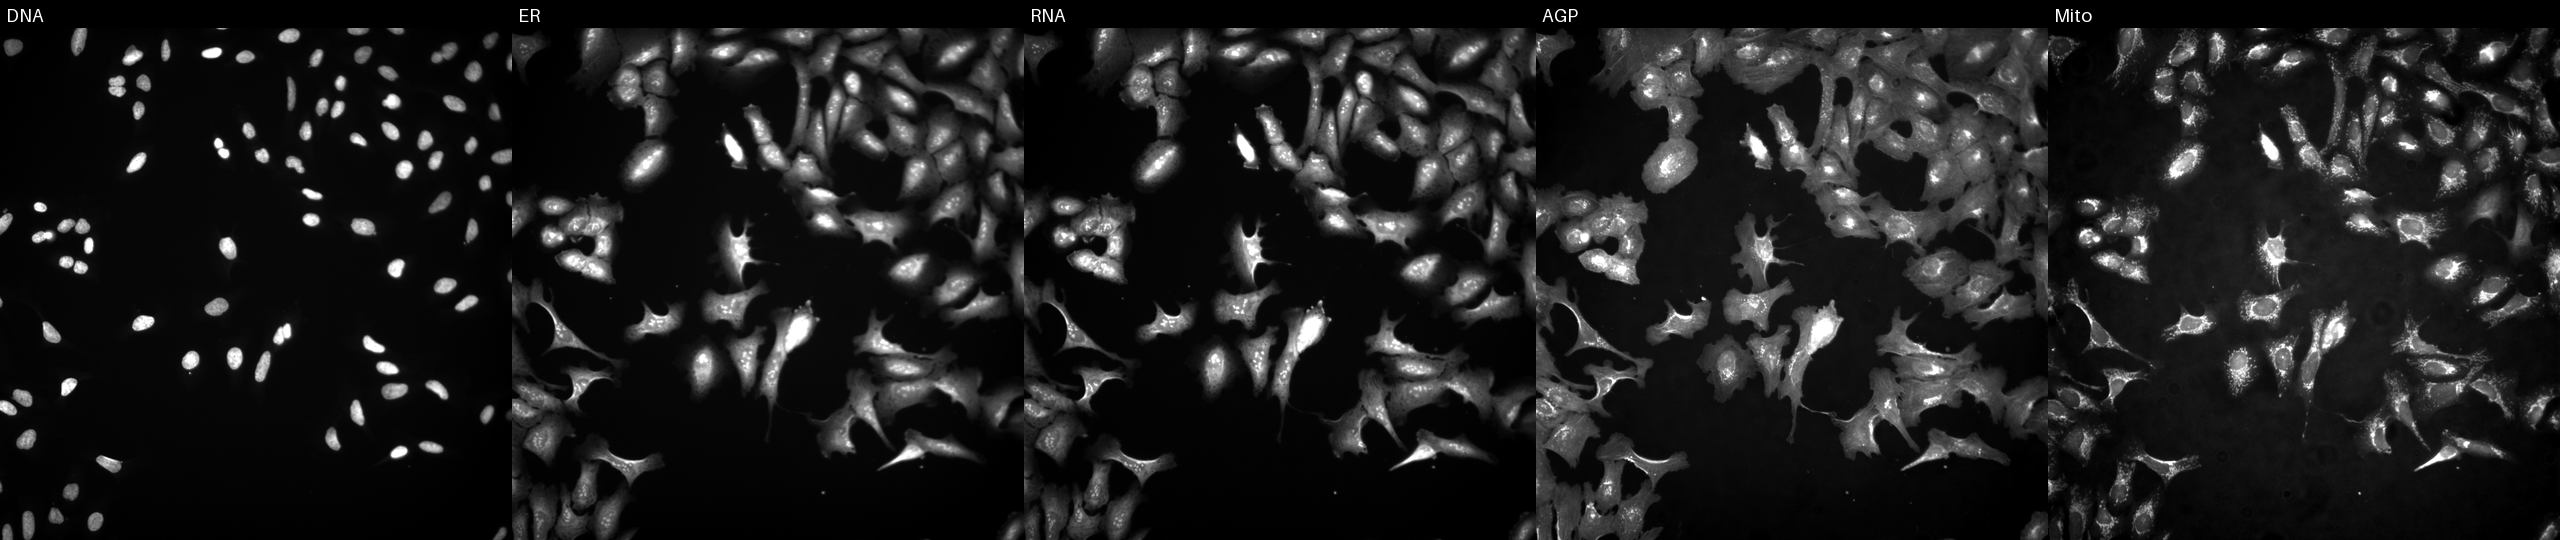
U2OS cells, Cell Painting assay, transduced with an ORF construct for POLR3C. From left to right: DNA, ER, RNA, AGP, and Mito. Each panel is percentile-stretched 16-bit fluorescence.